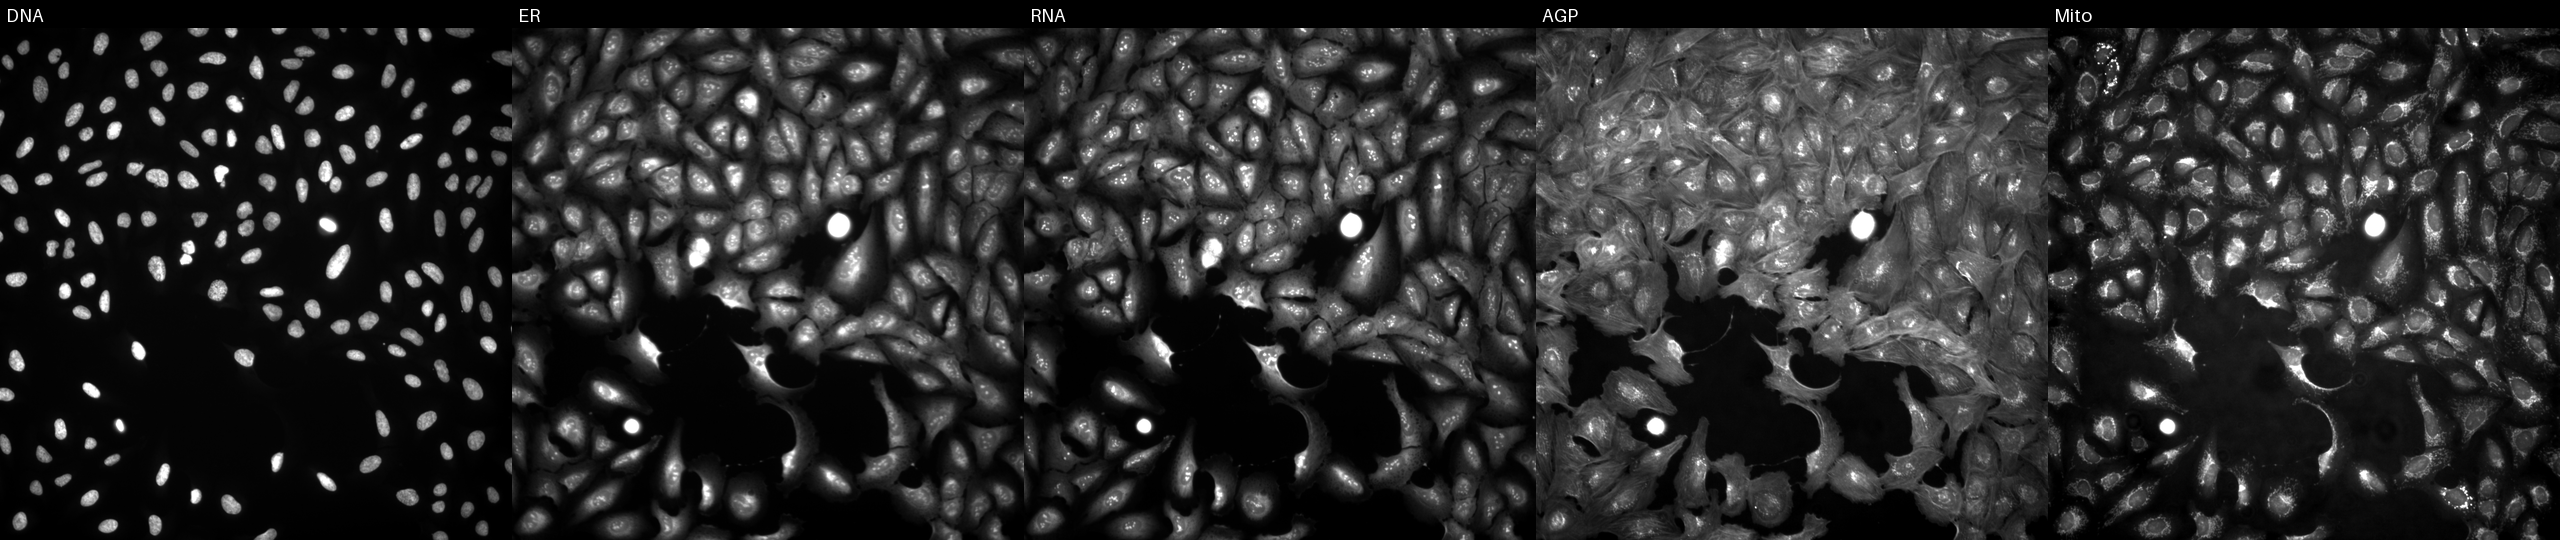
Panels show, left to right, DNA, ER, RNA, AGP, and Mito. U2OS osteosarcoma cells transduced with an ORF construct for IGKC (JUMP id JCP2022_914476). Cell Painting assay, JUMP-CP dataset. Source 4, plate BR00124784, well A11.